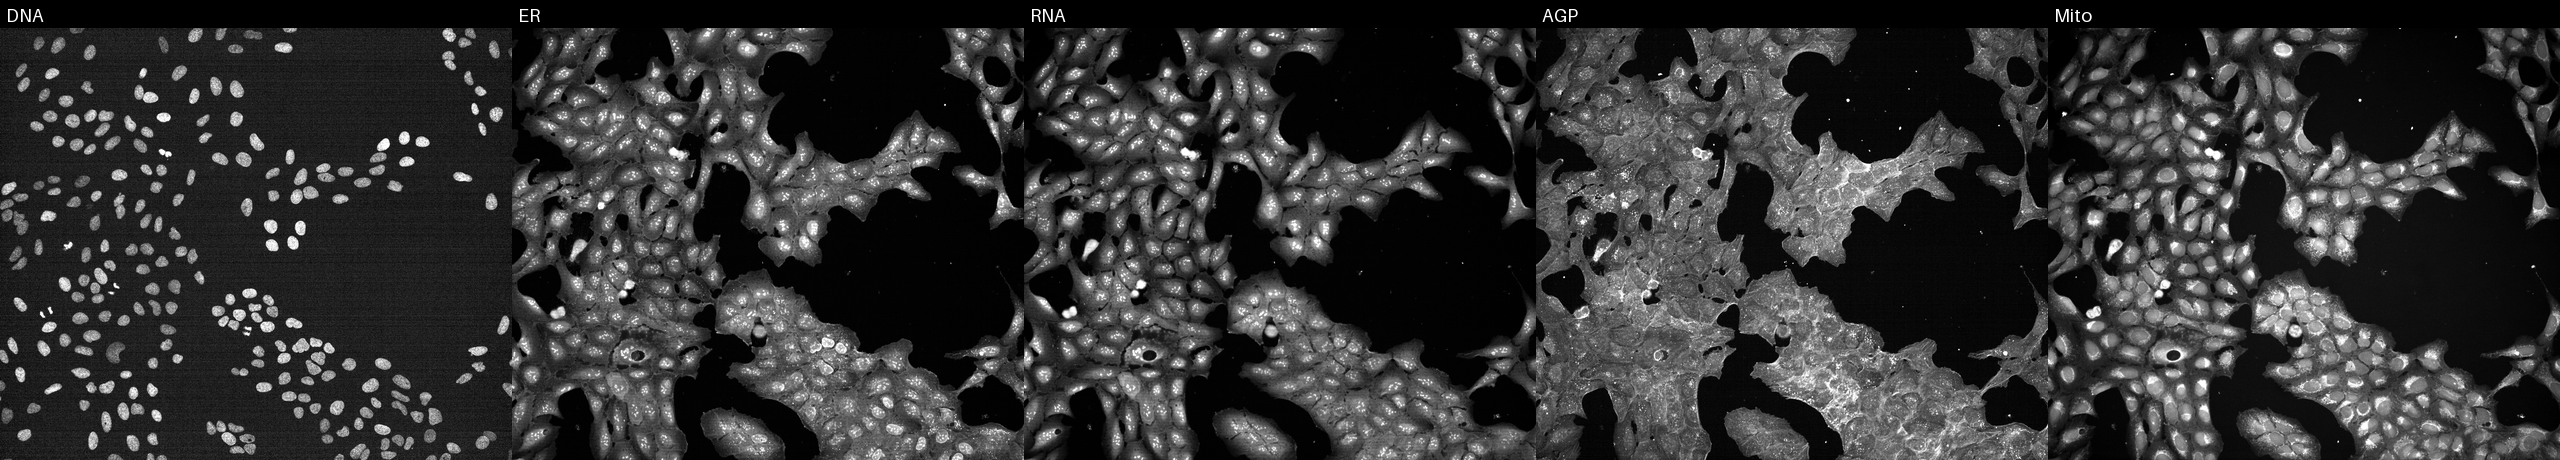
U2OS cells, Cell Painting assay, treated with DMSO vehicle only (negative control). From left to right: DNA (nuclei); ER (endoplasmic reticulum); RNA (nucleoli and cytoplasmic RNA); AGP (actin cytoskeleton, Golgi, and plasma membrane); Mito (mitochondria). Each panel is percentile-stretched 16-bit fluorescence.